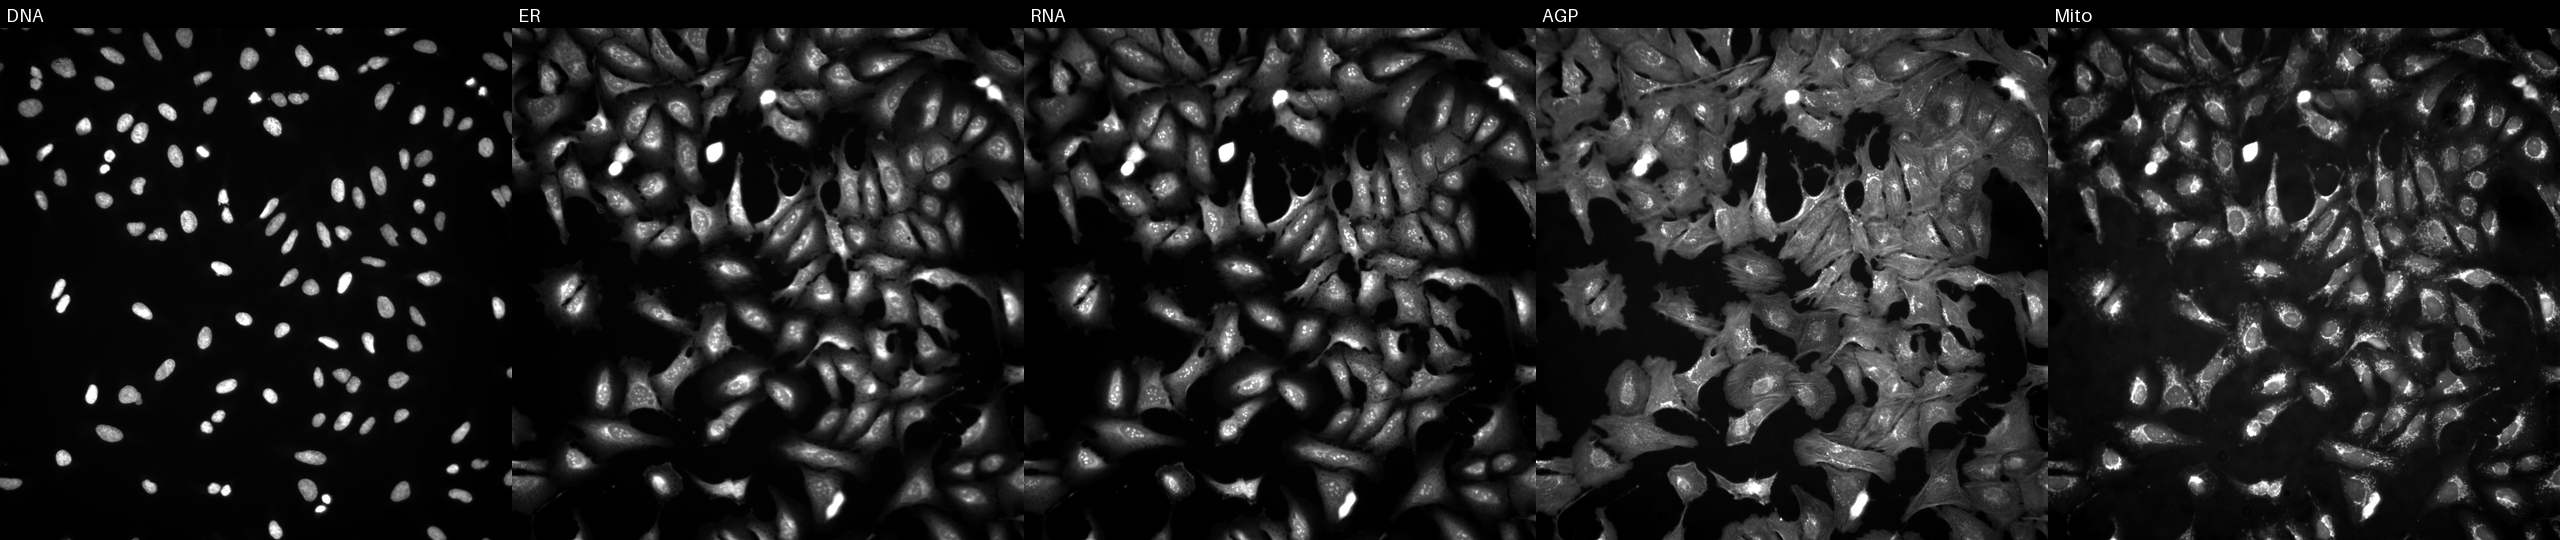
Five-channel Cell Painting image of U2OS cells overexpressing PTK2B via ORF transduction (JUMP id JCP2022_913665). Channels (left→right): DNA, ER, RNA, AGP, and Mito.